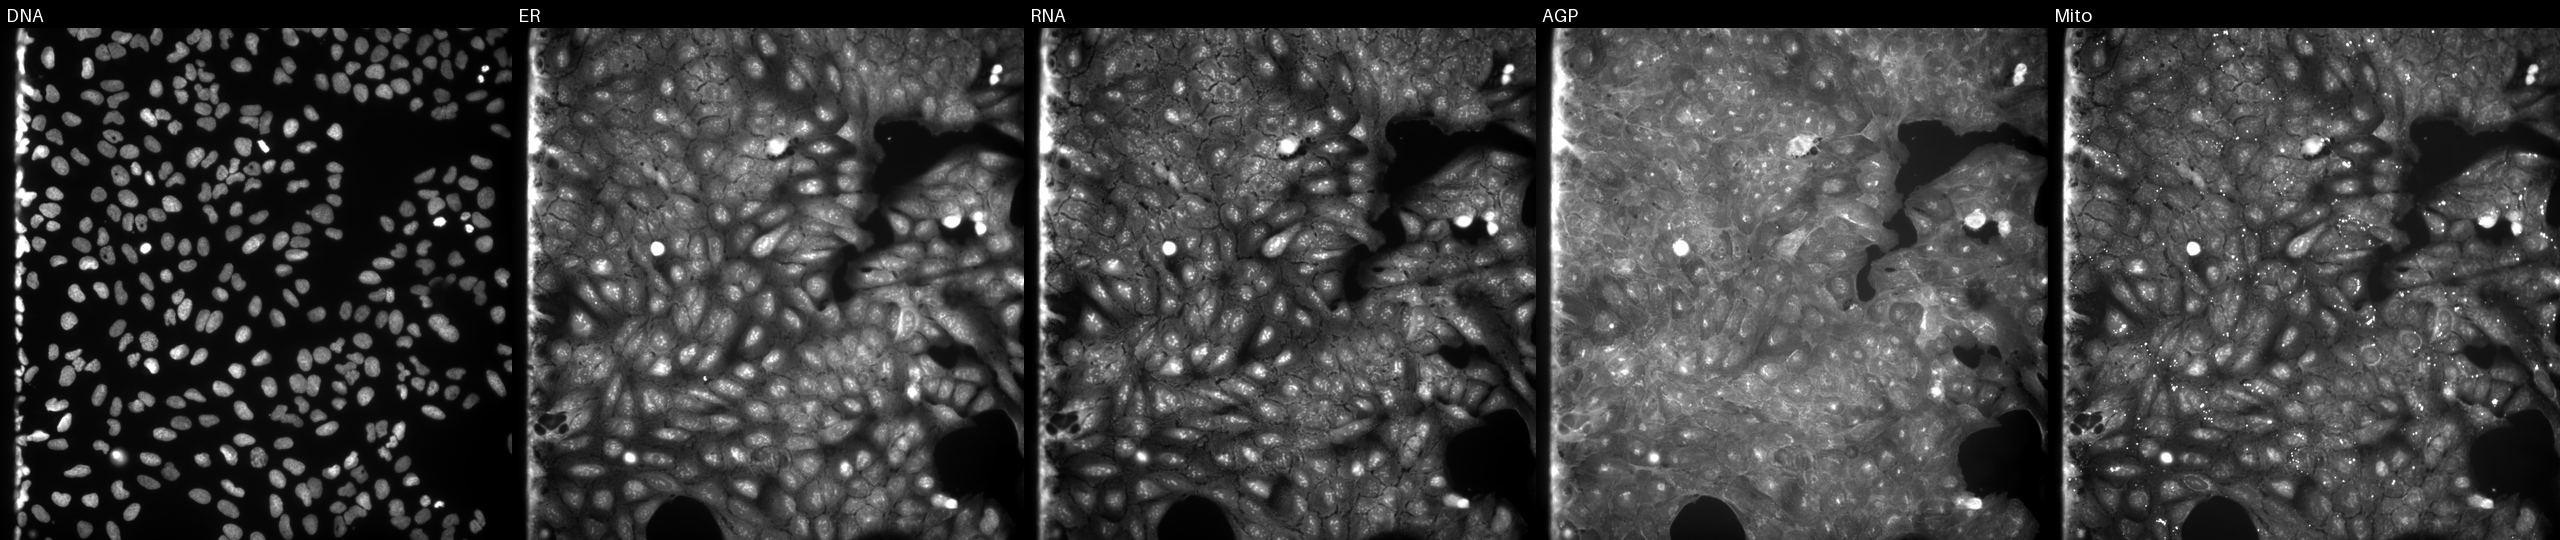
Five-channel Cell Painting image of U2OS cells treated with a small-molecule compound (InChIKey MTCARZDHUIEYMB-UHFFFAOYSA-N) (JUMP id JCP2022_056339). From left to right: Hoechst 33342, concanavalin A, SYTO 14, phalloidin and WGA, MitoTracker.